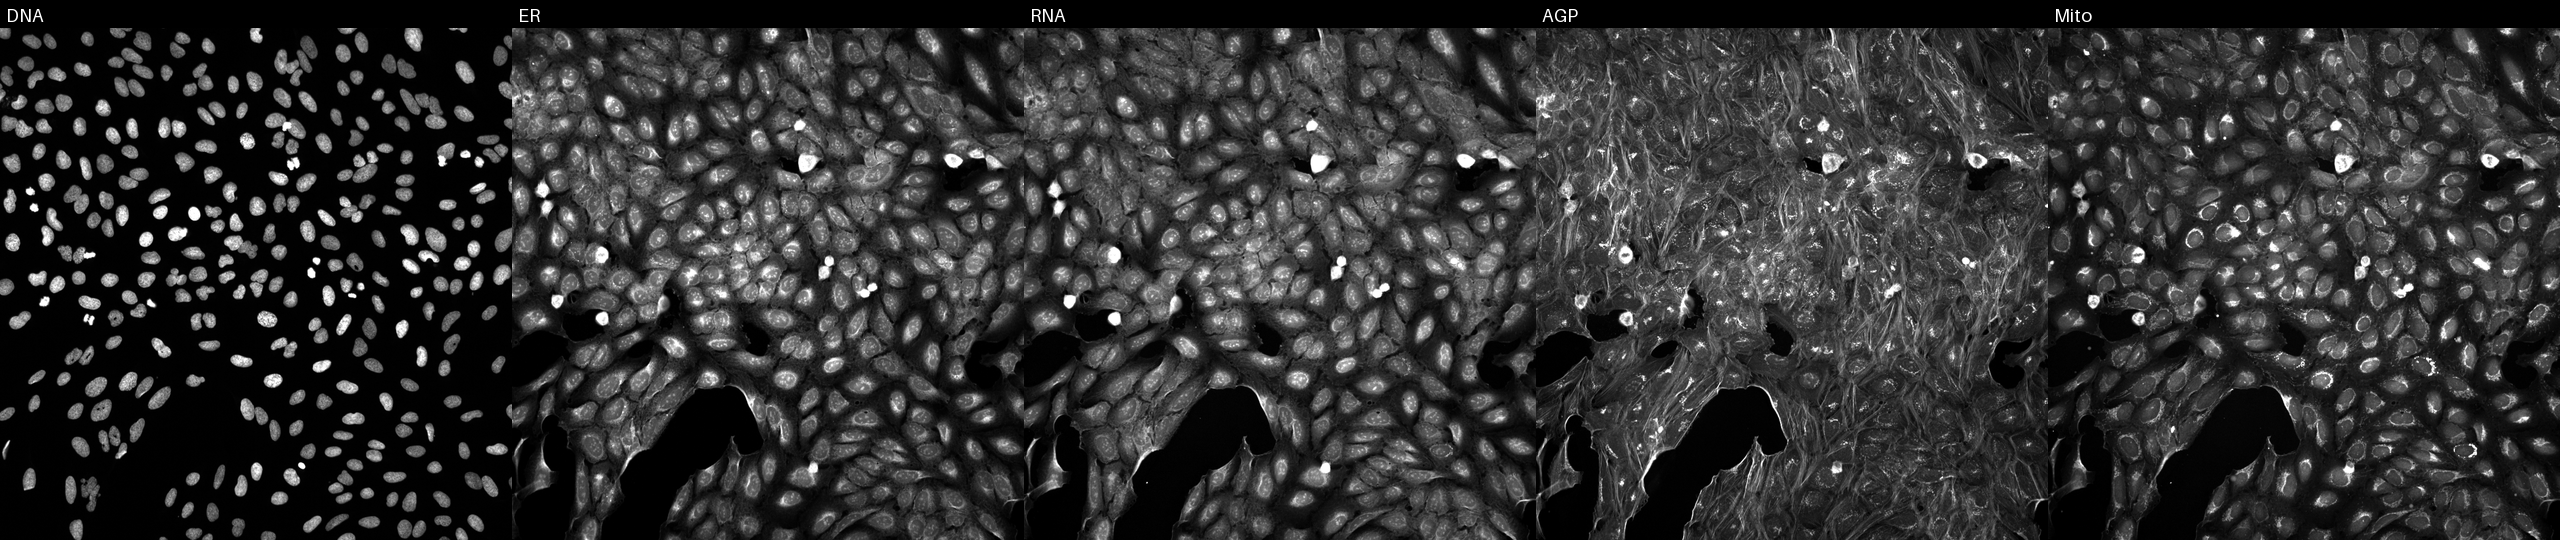
JUMP Cell Painting — TARGET2 plate. U2OS cells exposed to a small-molecule compound [SMILES: CCC1(C2=NCCN2)Cc2ccccc2O1] (JUMP id JCP2022_077142). From left to right: Hoechst 33342, concanavalin A, SYTO 14, phalloidin and WGA, MitoTracker.